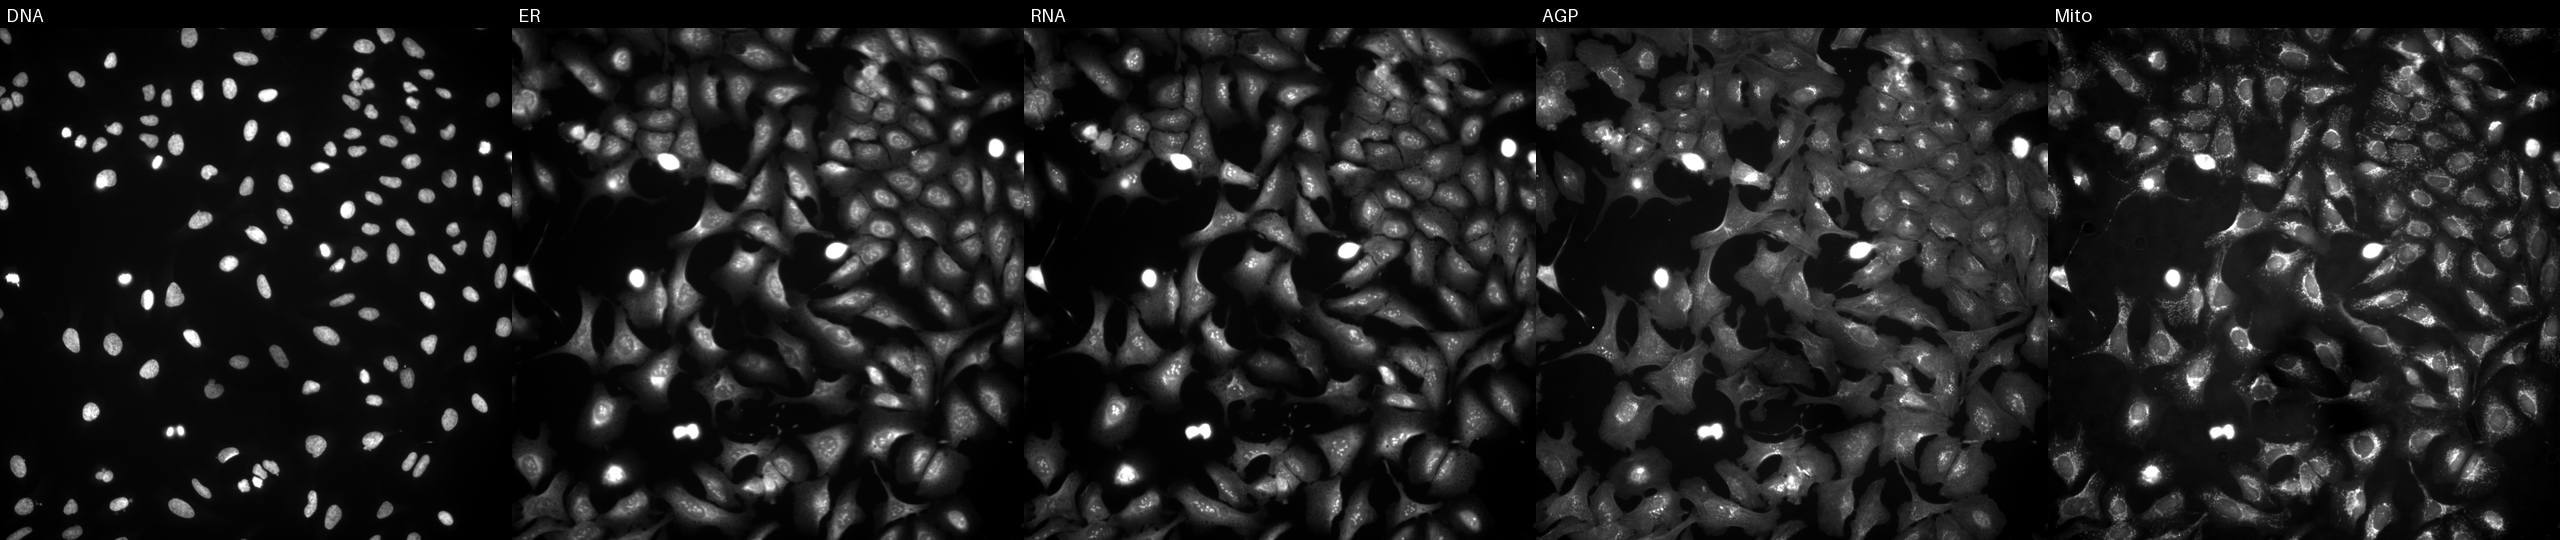
High-content fluorescence microscopy (Cell Painting). Cell line: U2OS. Perturbation: transduced with an ORF construct for CAPS2 (JUMP id JCP2022_913357). From left to right: DNA (nuclei); ER (endoplasmic reticulum); RNA (nucleoli and cytoplasmic RNA); AGP (actin cytoskeleton, Golgi, and plasma membrane); Mito (mitochondria).